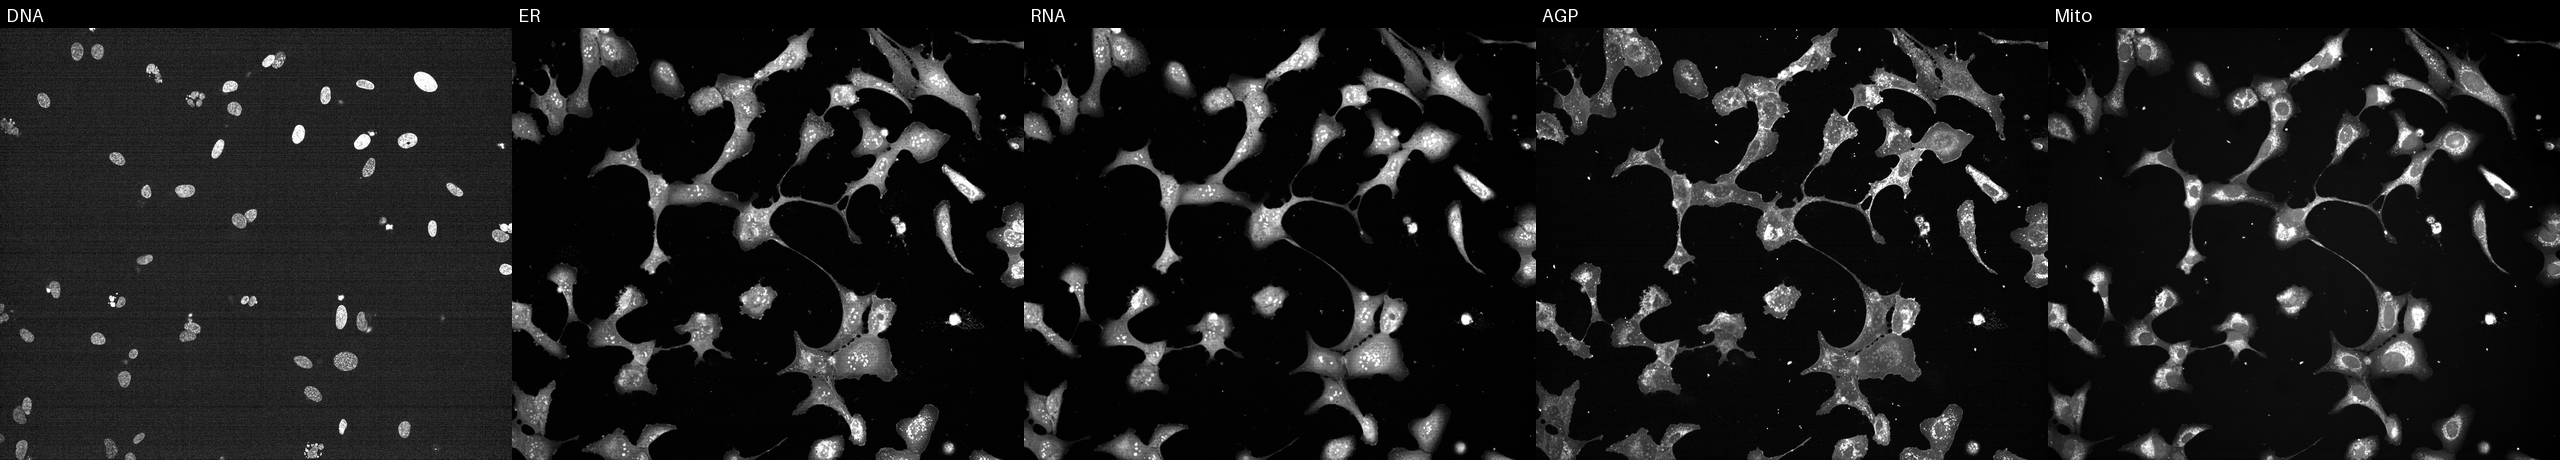
JUMP Cell Painting — TARGET2 plate. U2OS cells exposed to a small-molecule compound (InChIKey XQVVPGYIWAGRNI-UHFFFAOYSA-N) (JUMP id JCP2022_105442). From left to right: Hoechst 33342, concanavalin A, SYTO 14, phalloidin and WGA, MitoTracker.